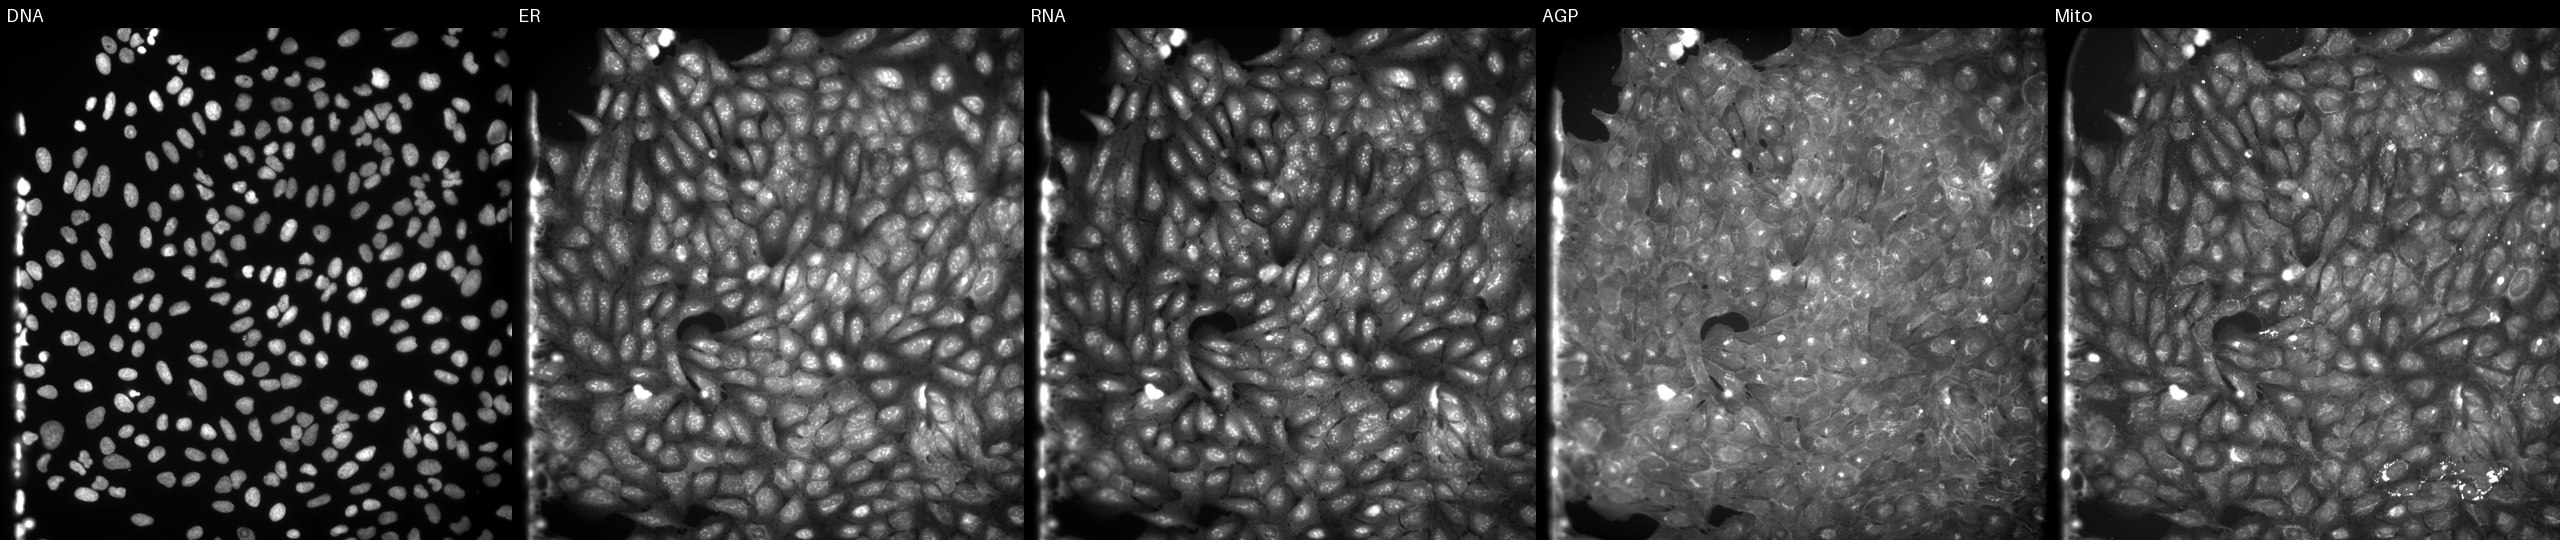
This image strip shows the five Cell Painting channels for a single field of U2OS cells exposed to the positive-control compound aloxistatin. From left to right: DNA, ER, RNA, AGP, and Mito.